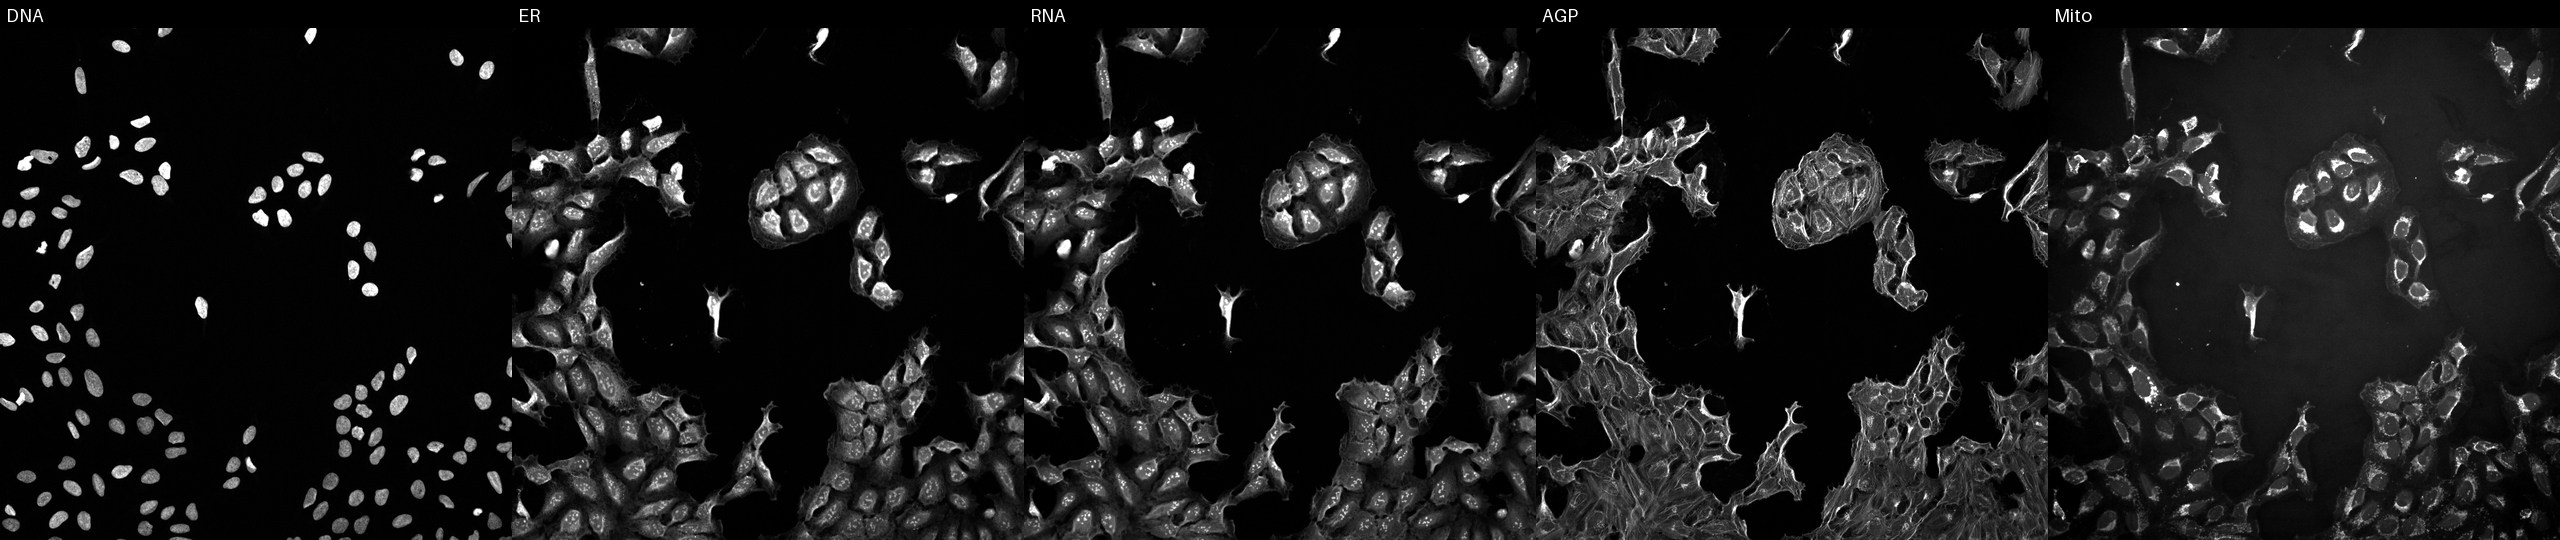
High-content fluorescence microscopy (Cell Painting). Cell line: U2OS. Perturbation: treated with a small-molecule compound (InChIKey WJBLNOPPDWQMCH-UHFFFAOYSA-N) [SMILES: C=C1CCC2(O)C3Cc4ccc(O)c5c4C2(CCN3CC2CC2)C1O5] (JUMP id JCP2022_099089). Channels (left→right): DNA (nuclei); ER (endoplasmic reticulum); RNA (nucleoli and cytoplasmic RNA); AGP (actin cytoskeleton, Golgi, and plasma membrane); Mito (mitochondria).